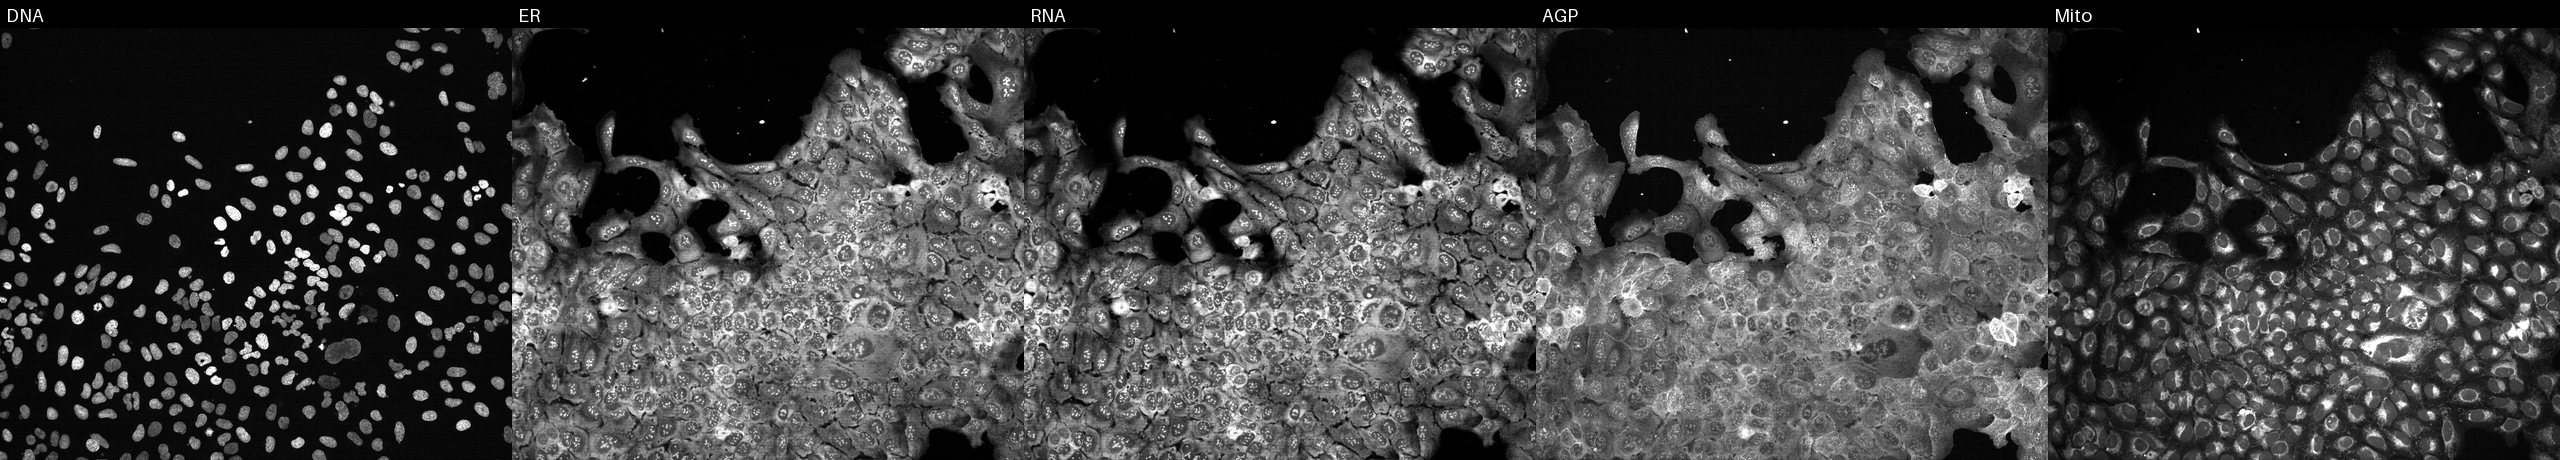
JUMP Cell Painting — CRISPR plate. U2OS cells CRISPR-edited to disrupt EBPL (JUMP id JCP2022_801985). The five panels, left to right, show DNA, ER, RNA, AGP, and Mito.